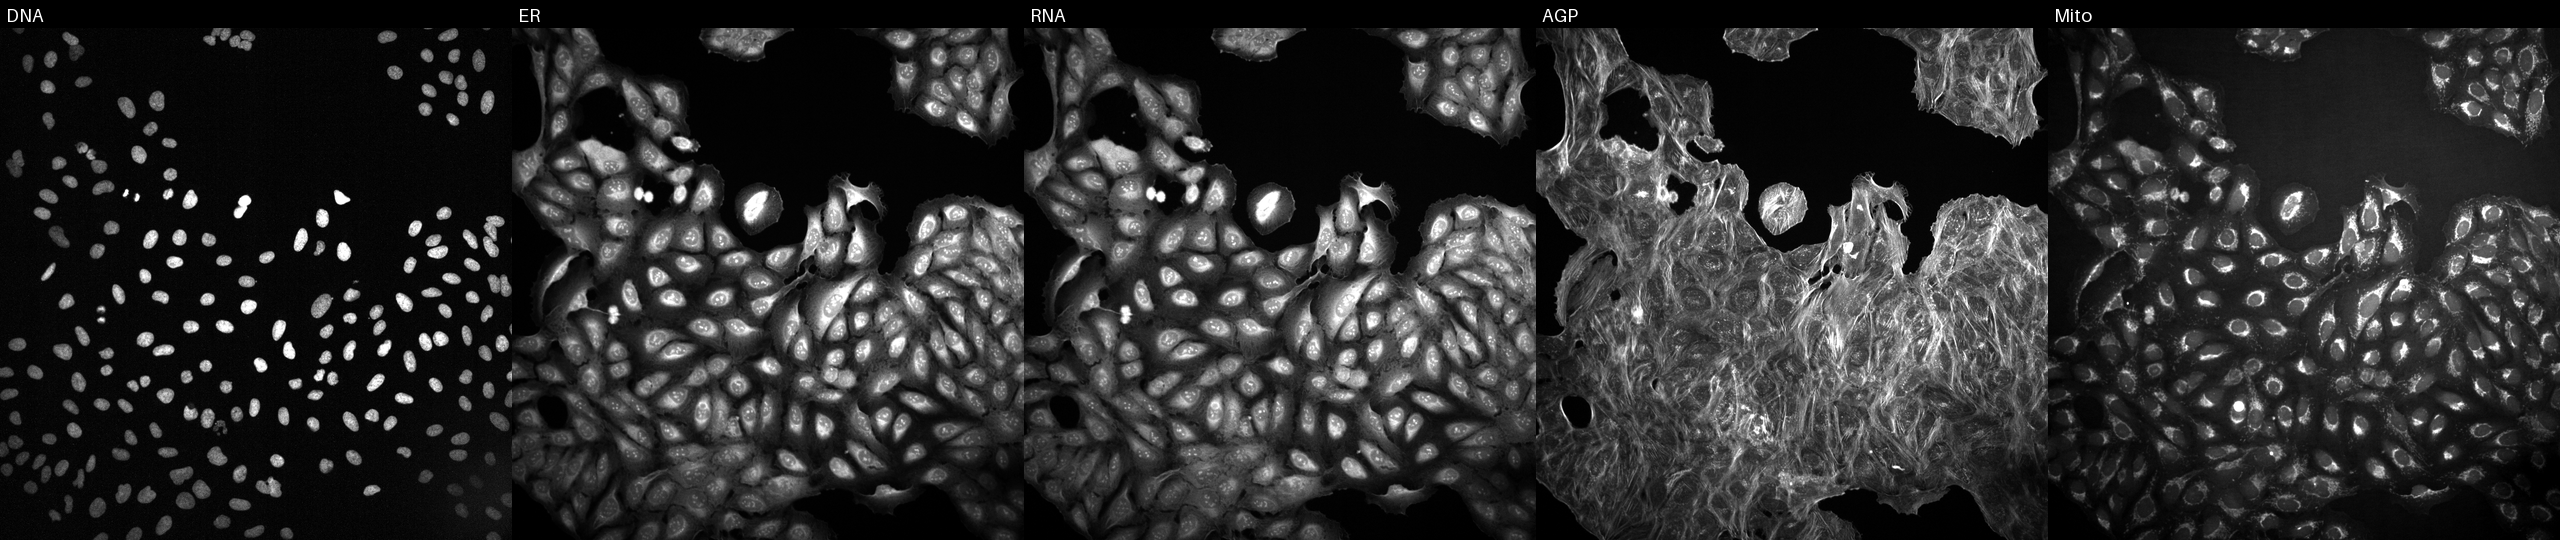
JUMP Cell Painting — COMPOUND plate. U2OS cells with an unidentified perturbation (not annotated in JUMP metadata). Panels show, left to right, DNA, ER, RNA, AGP, and Mito. Source 2, plate 1053601756, well N03.